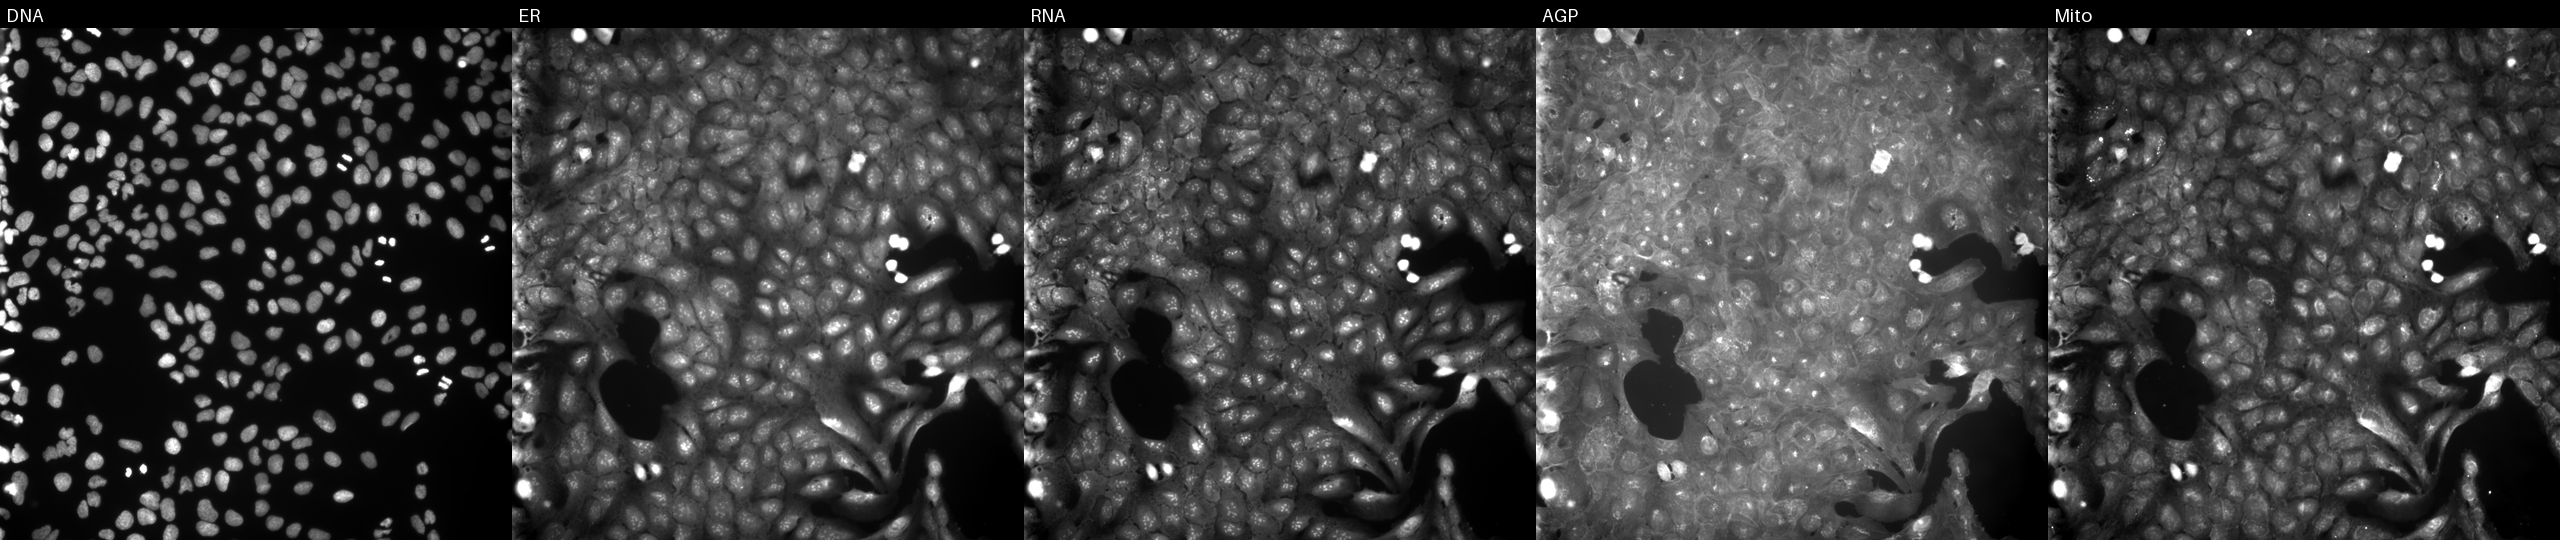
U2OS cells, Cell Painting assay, perturbed with a small-molecule compound (InChIKey FRCWAQMDSSPPFN-UHFFFAOYSA-N) [SMILES: COc1ccc(C(=O)C=Cc2ccc(F)cc2)c(OC)c1] (JUMP id JCP2022_022421). Channels (left→right): DNA, ER, RNA, AGP, and Mito. Each panel is percentile-stretched 16-bit fluorescence.